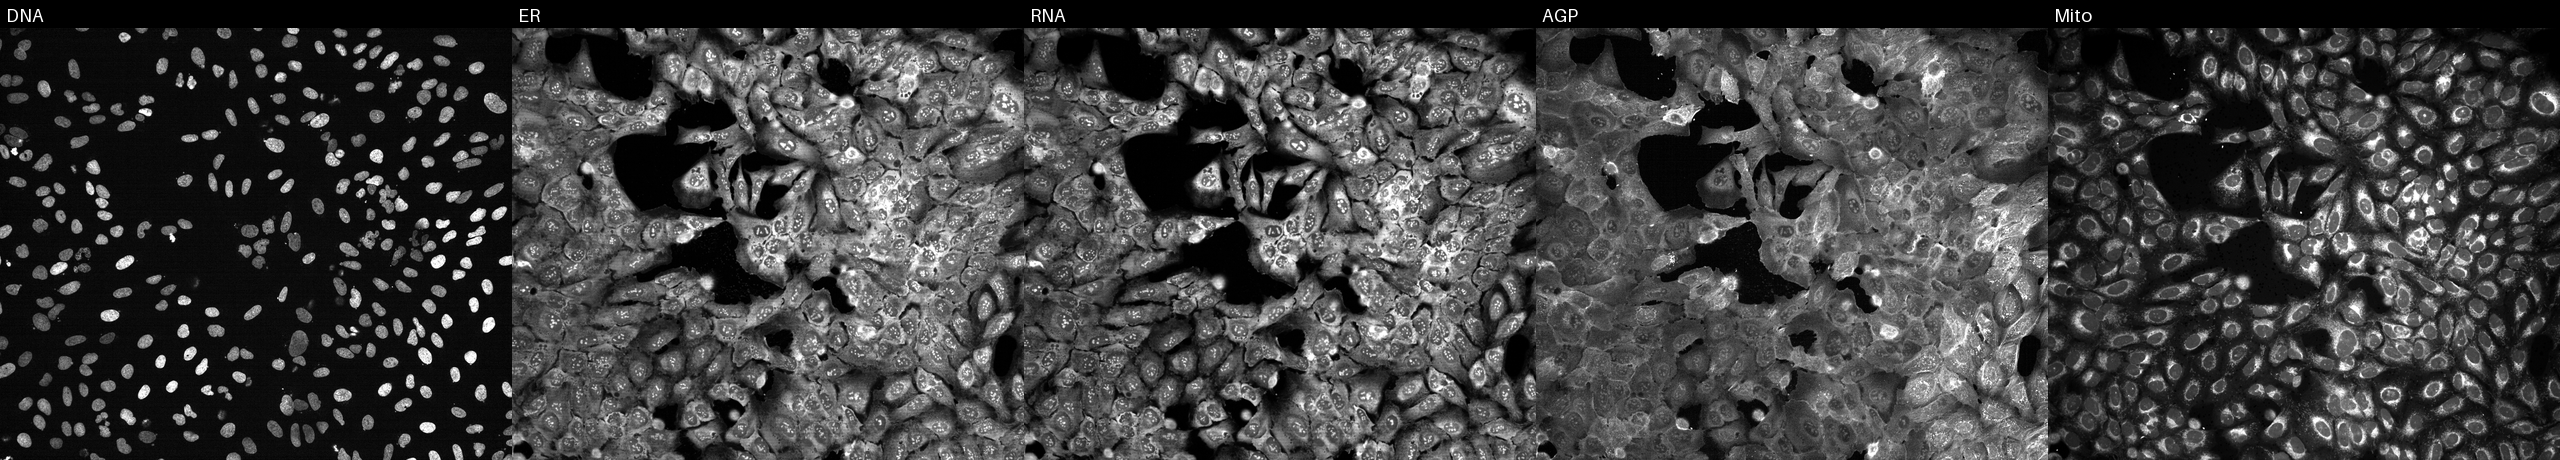
This image strip shows the five Cell Painting channels for a single field of U2OS cells with RAD54L knocked out by CRISPR. Channels (left→right): DNA (nuclei); ER (endoplasmic reticulum); RNA (nucleoli and cytoplasmic RNA); AGP (actin cytoskeleton, Golgi, and plasma membrane); Mito (mitochondria).